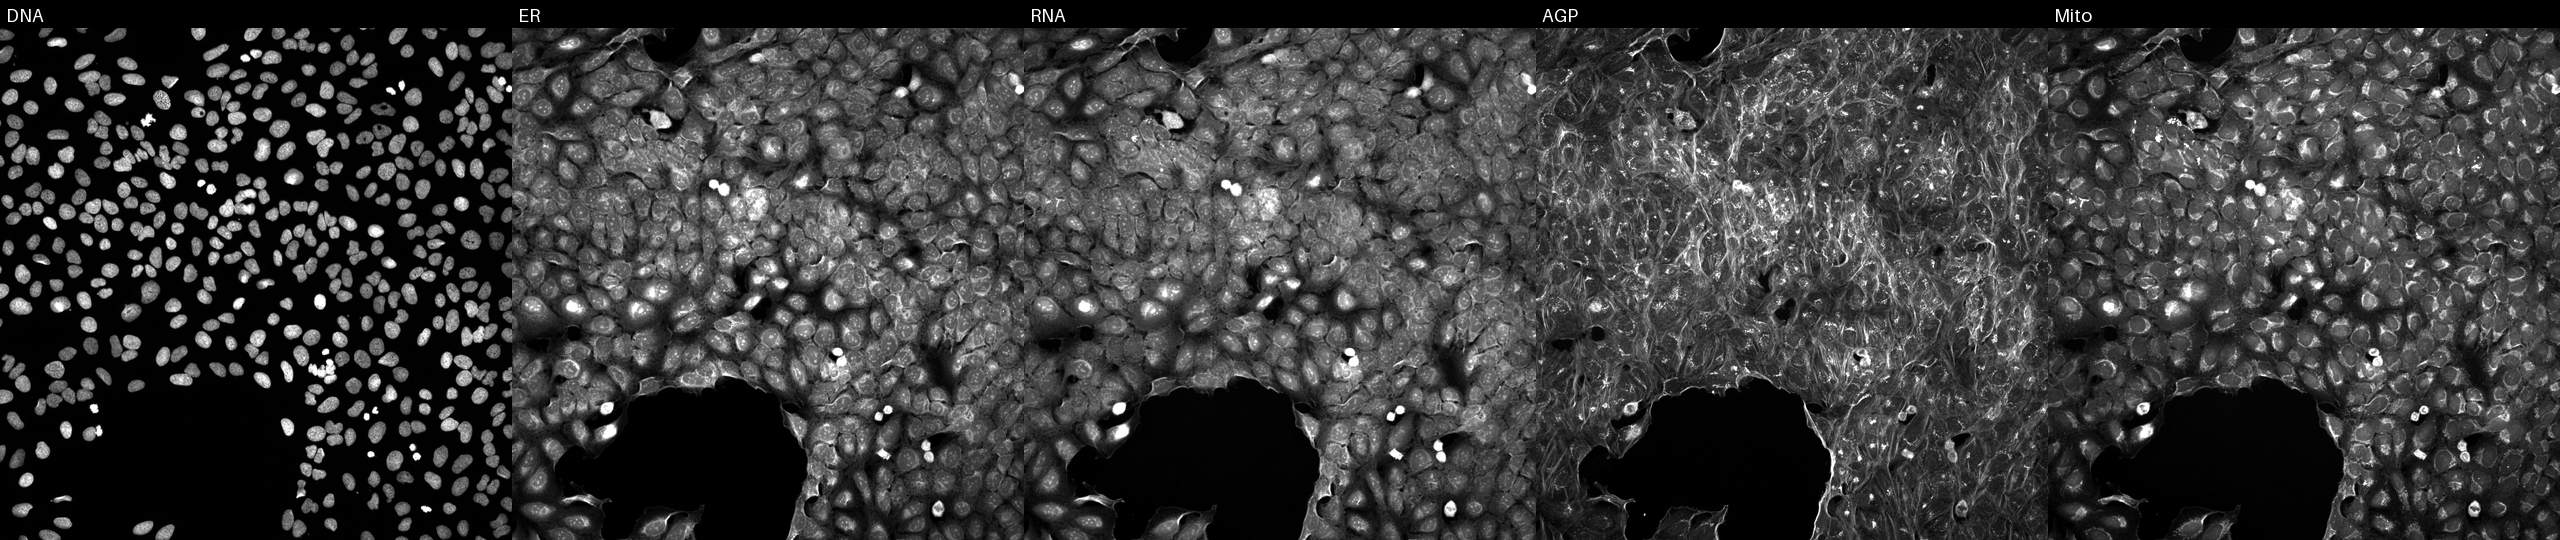
JUMP Cell Painting — TARGET2 plate. U2OS cells exposed to a small-molecule compound (InChIKey PHOGQKDIVUJGMJ-UHFFFAOYSA-N) (JUMP id JCP2022_068634). Panels show, left to right, DNA, ER, RNA, AGP, and Mito.